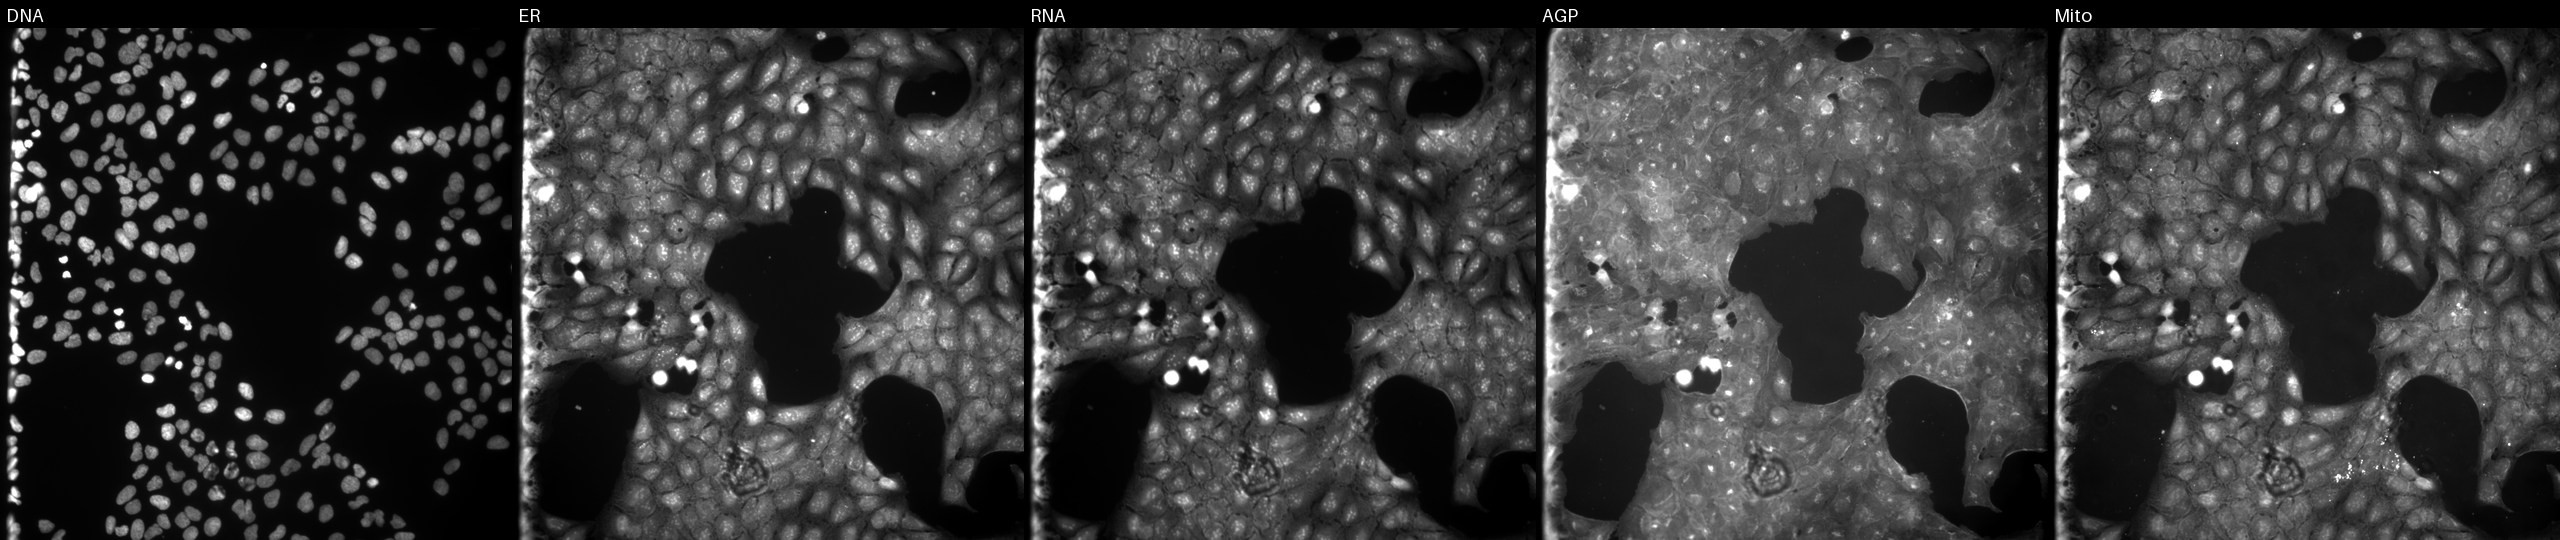
High-content fluorescence microscopy (Cell Painting). Cell line: U2OS. Perturbation: exposed to a small-molecule compound (InChIKey OIGYWCYVICTXOP-UHFFFAOYSA-N). From left to right: DNA (nuclei); ER (endoplasmic reticulum); RNA (nucleoli and cytoplasmic RNA); AGP (actin cytoskeleton, Golgi, and plasma membrane); Mito (mitochondria).